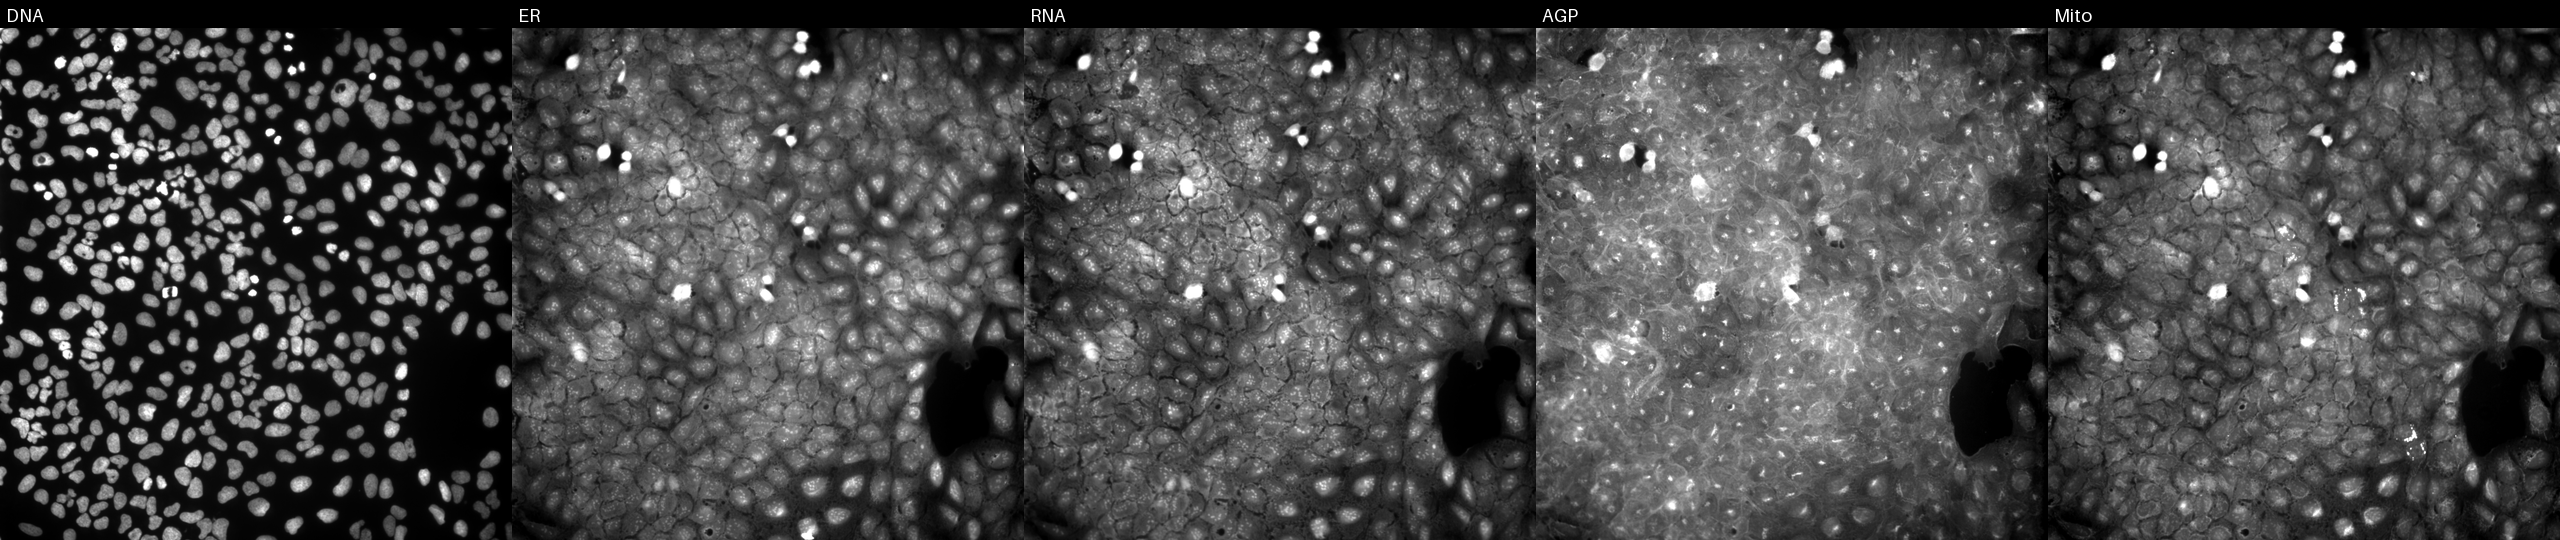
JUMP Cell Painting — COMPOUND plate. U2OS cells exposed to a small-molecule compound (JUMP id JCP2022_015218). Panels show, left to right, DNA, ER, RNA, AGP, and Mito. Source 9, plate GR00003381, well S18.